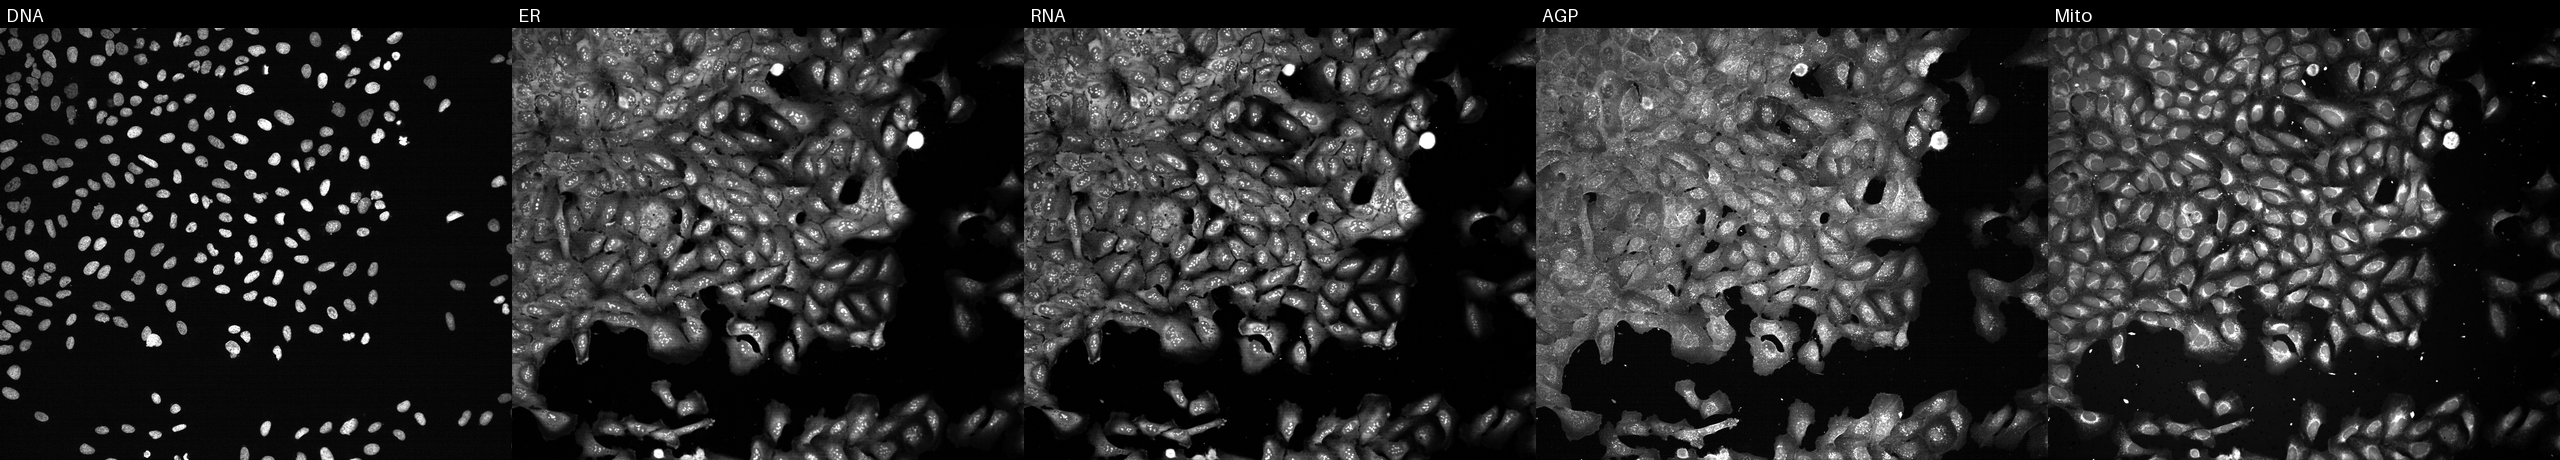
Panels show, left to right, Hoechst 33342, concanavalin A, SYTO 14, phalloidin and WGA, MitoTracker. U2OS osteosarcoma cells following CRISPR knockout of SULF1 (JUMP id JCP2022_806874). Cell Painting assay, JUMP-CP dataset.